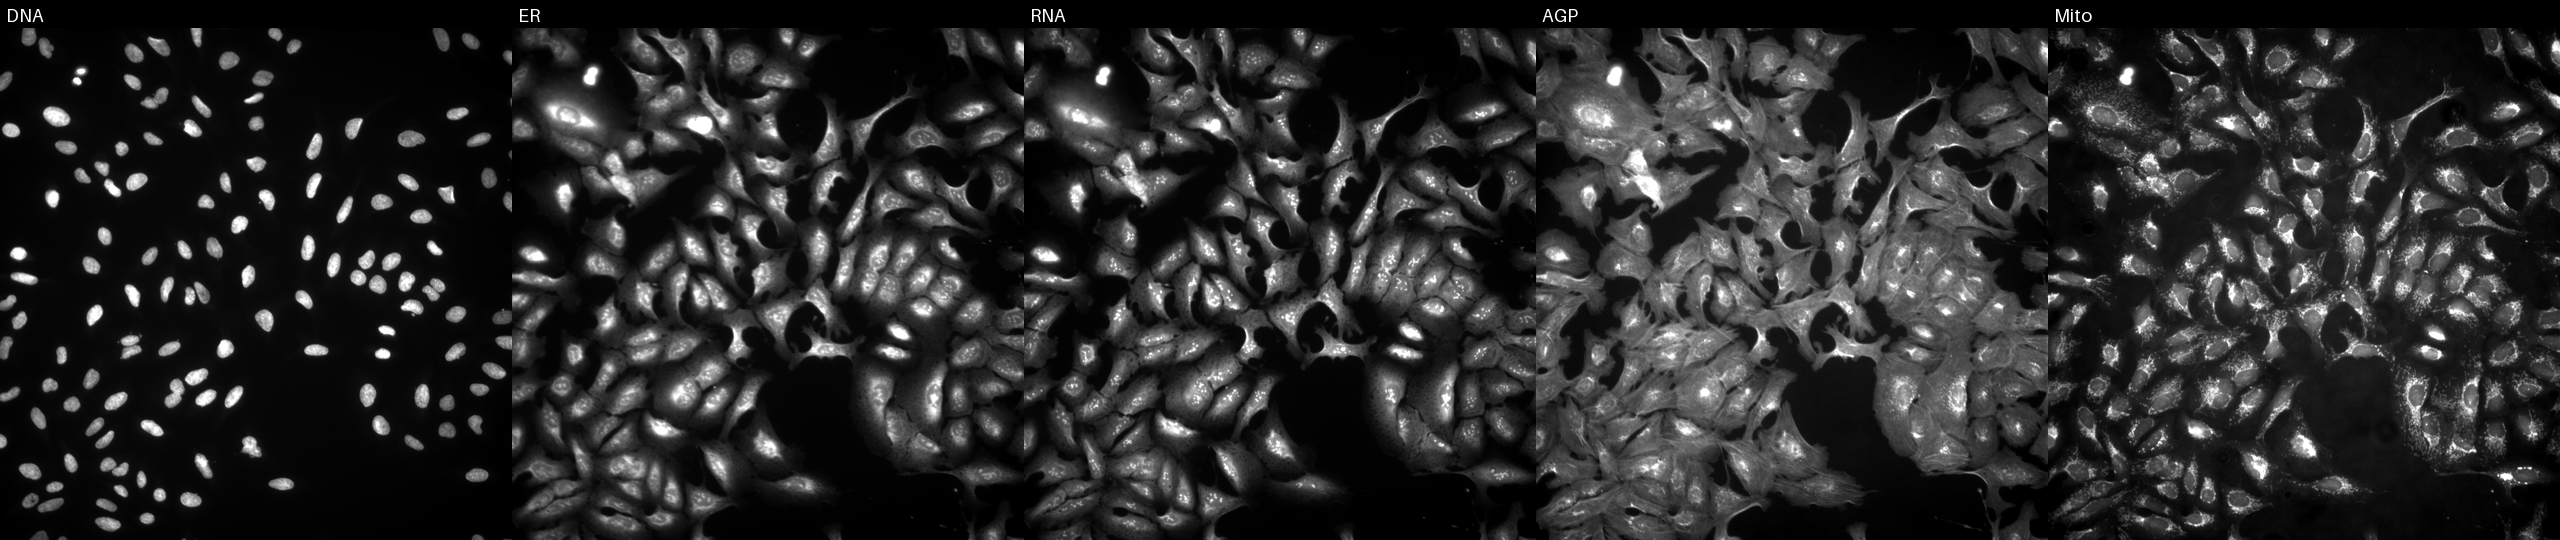
High-content fluorescence microscopy (Cell Painting). Cell line: U2OS. Perturbation: transduced with an ORF construct for TIMP3. The five panels, left to right, show Hoechst 33342, concanavalin A, SYTO 14, phalloidin and WGA, MitoTracker.